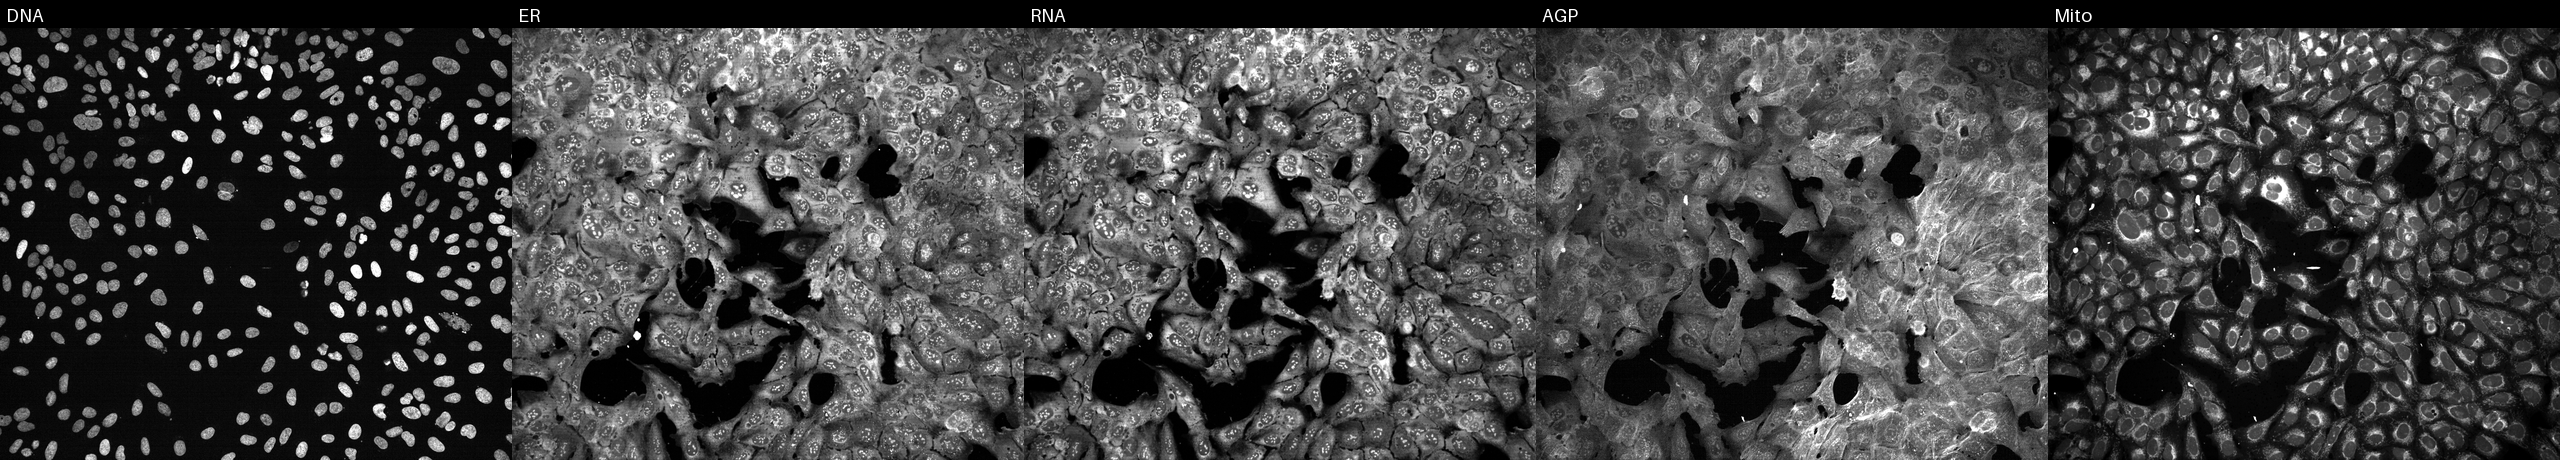
Five-channel Cell Painting image of U2OS cells following CRISPR knockout of RAP1GAP. Channels (left→right): DNA, ER, RNA, AGP, and Mito.